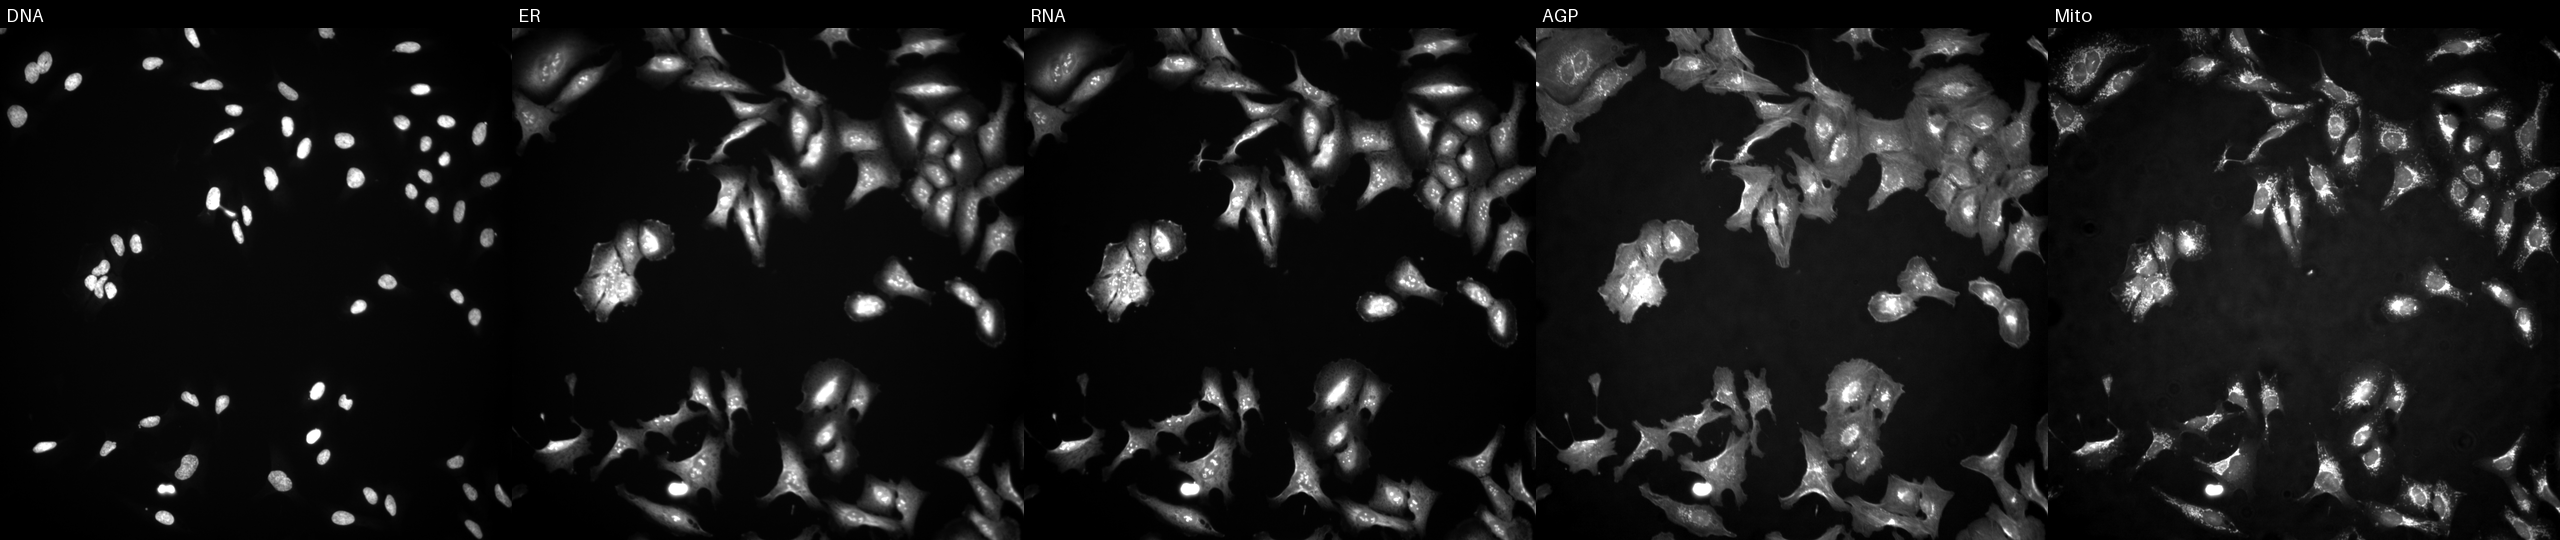
U2OS cells, Cell Painting assay, with ZBTB49 overexpressed (ORF) (JUMP id JCP2022_909101). Panels show, left to right, DNA, ER, RNA, AGP, and Mito. Each panel is percentile-stretched 16-bit fluorescence.